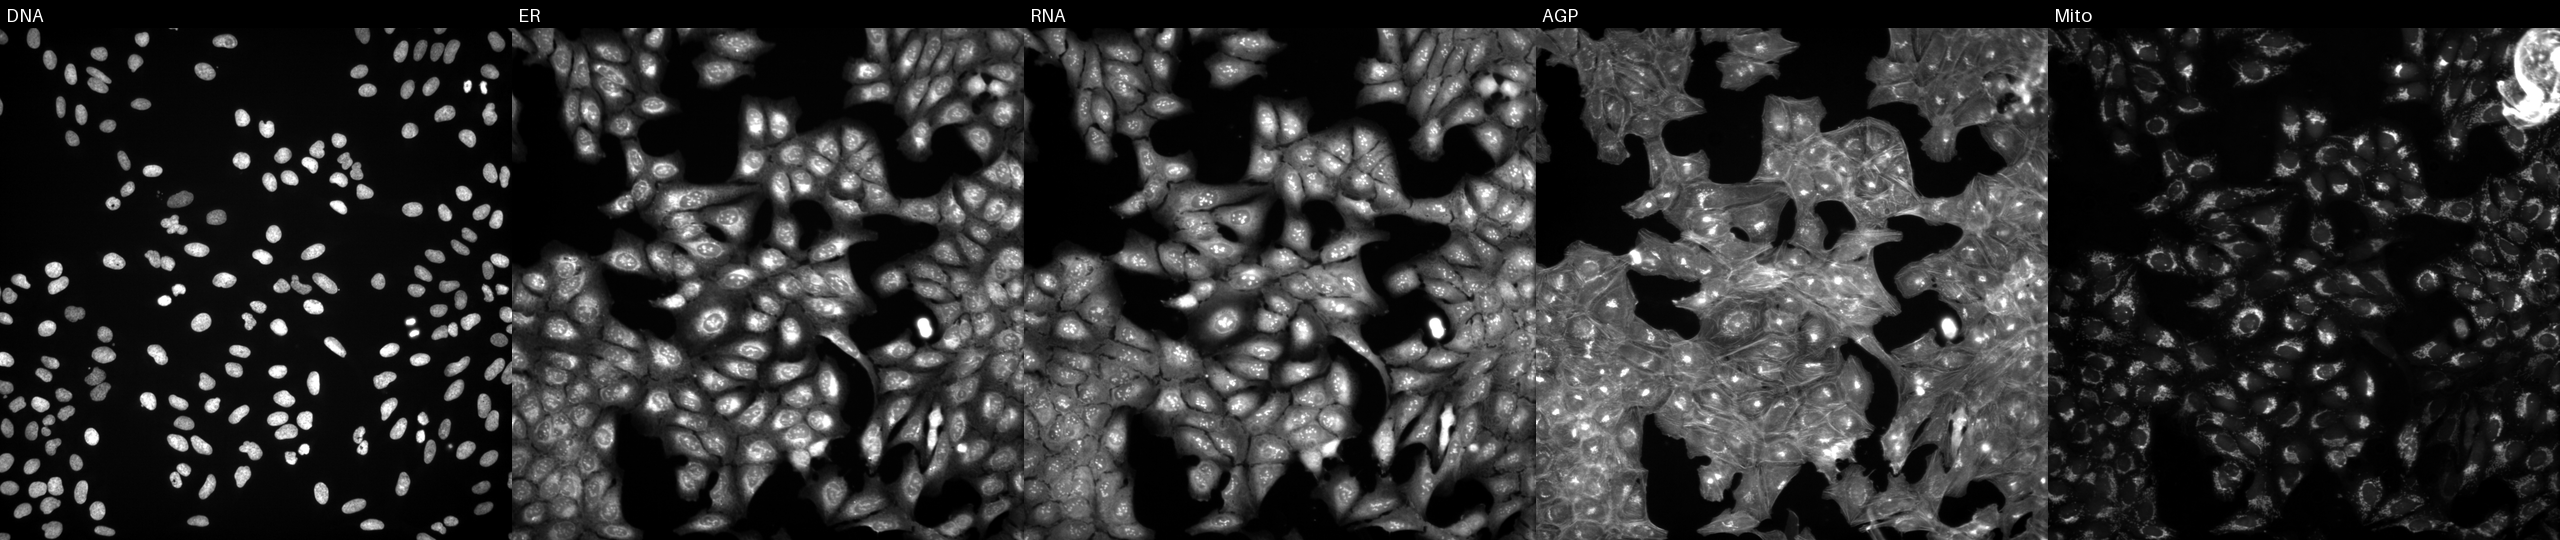
High-content fluorescence microscopy (Cell Painting). Cell line: U2OS. Perturbation: treated with a small-molecule compound. From left to right: DNA, ER, RNA, AGP, and Mito. Source 3, plate JCPQC051, well C23.